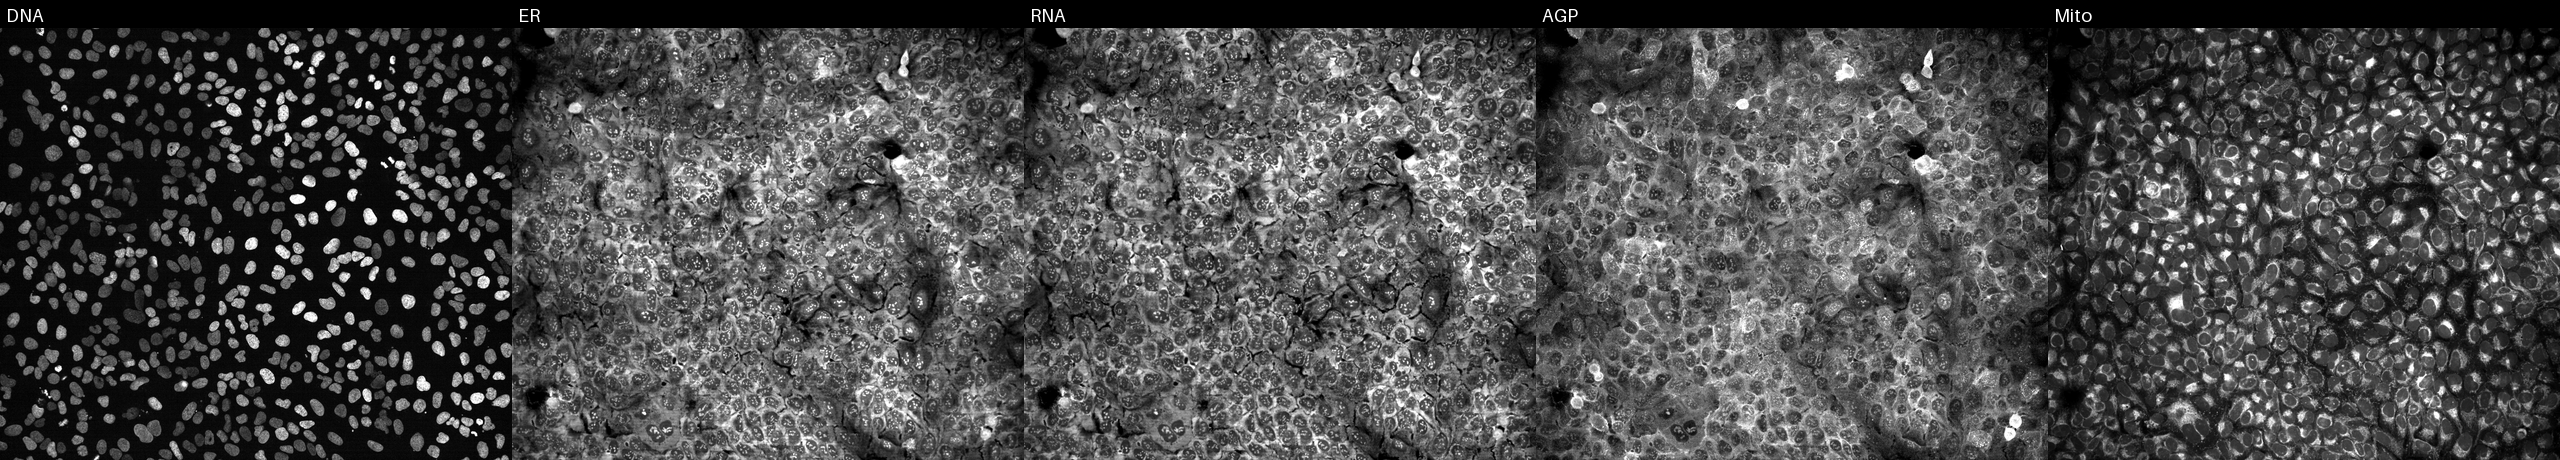
Five-channel Cell Painting image of U2OS cells following CRISPR knockout of GBP2. From left to right: DNA (nuclei); ER (endoplasmic reticulum); RNA (nucleoli and cytoplasmic RNA); AGP (actin cytoskeleton, Golgi, and plasma membrane); Mito (mitochondria). Source 13, plate CP-CC9-R4-03, well J09.